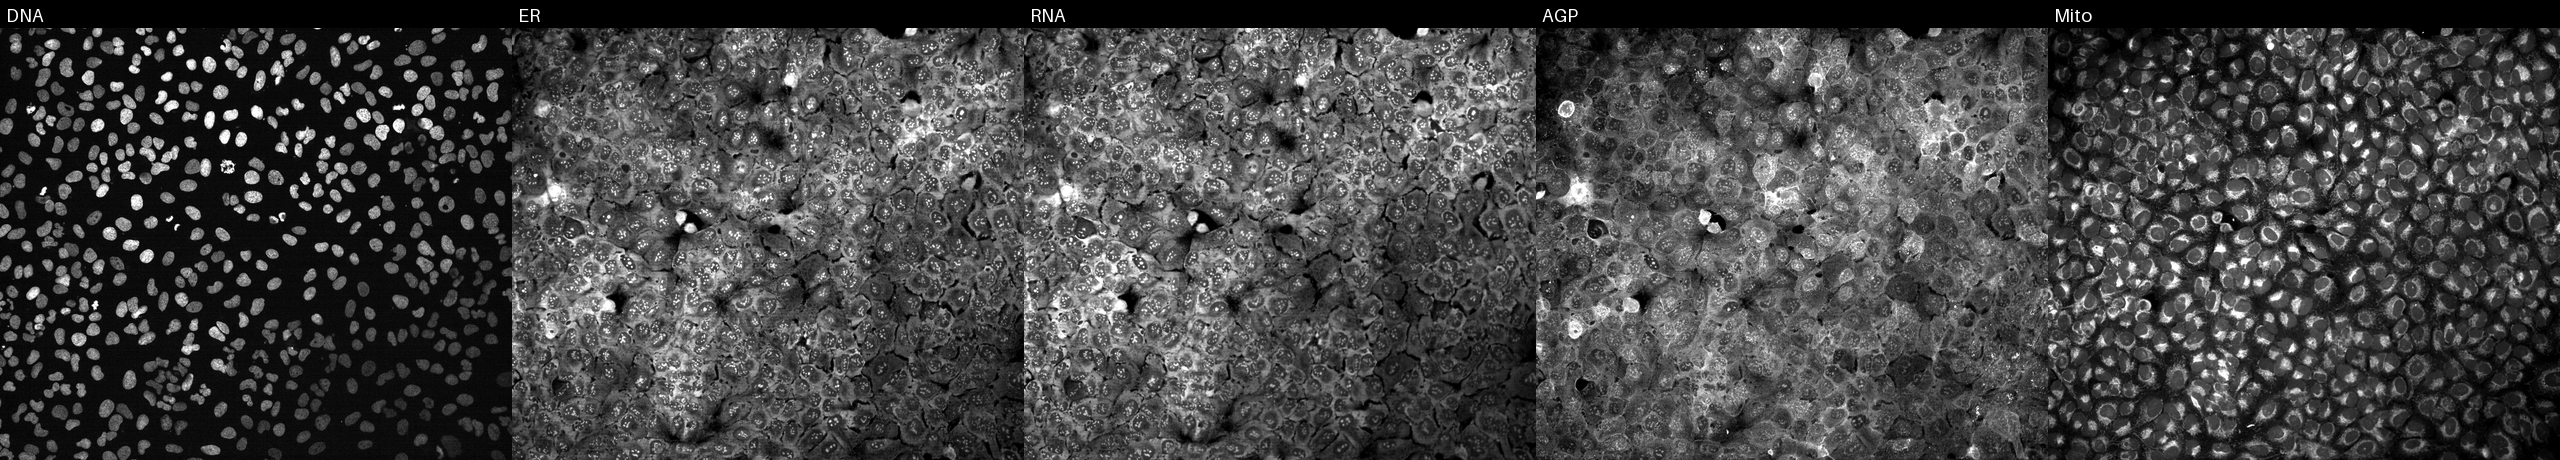
JUMP Cell Painting — CRISPR plate. U2OS cells following CRISPR knockout of SEZ6L2. Channels (left→right): Hoechst 33342, concanavalin A, SYTO 14, phalloidin and WGA, MitoTracker.